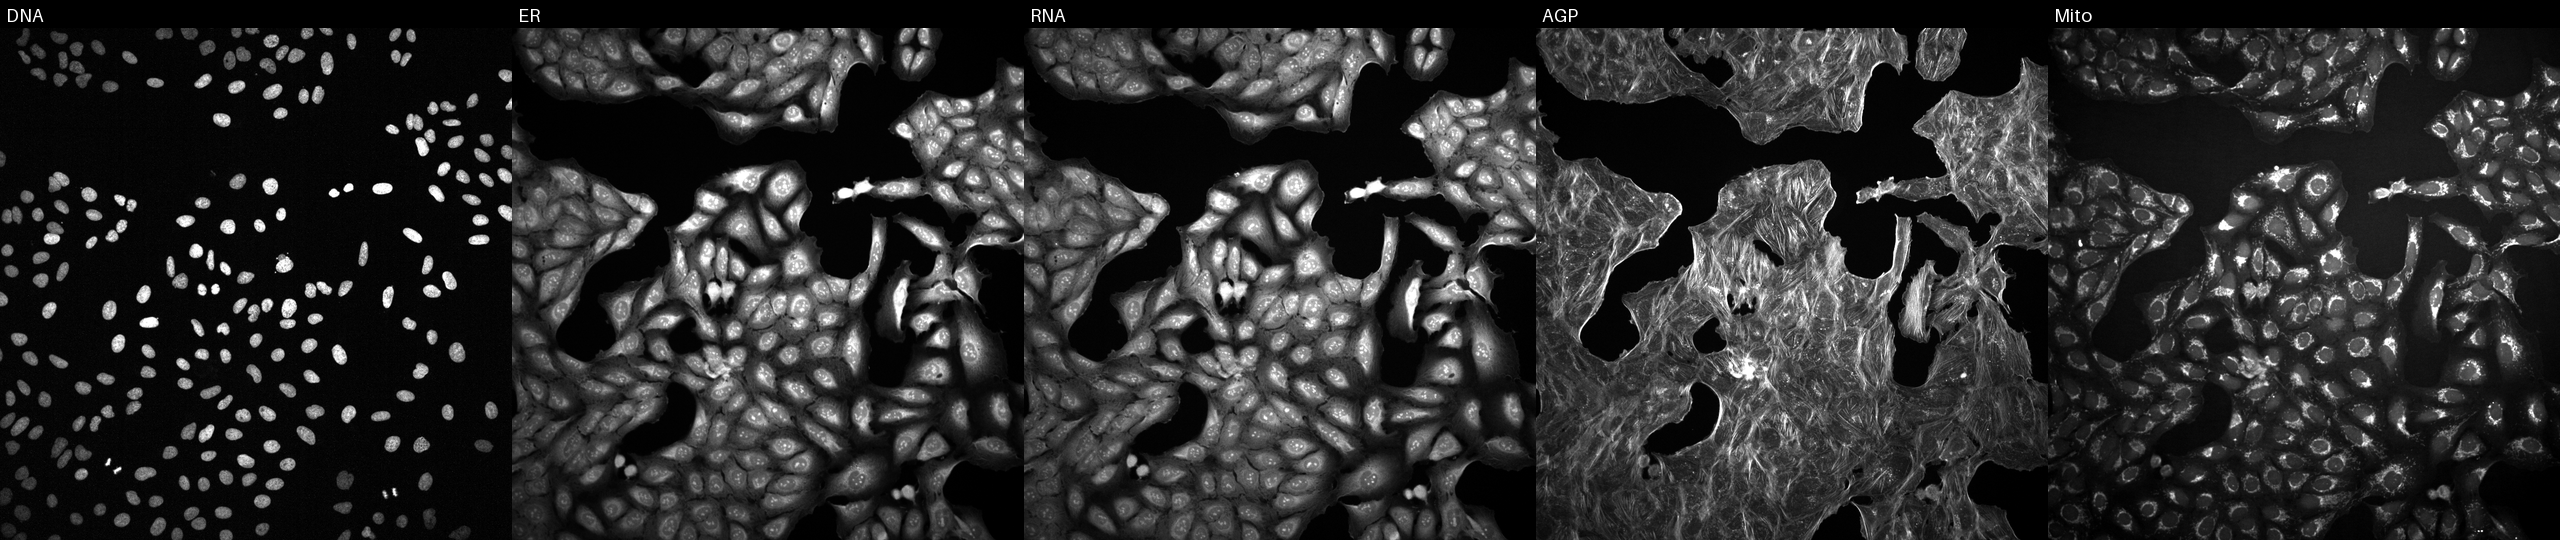
The five panels, left to right, show DNA (nuclei); ER (endoplasmic reticulum); RNA (nucleoli and cytoplasmic RNA); AGP (actin cytoskeleton, Golgi, and plasma membrane); Mito (mitochondria). U2OS osteosarcoma cells treated with a small-molecule compound (InChIKey VLNMQCLJWZDPCY-UHFFFAOYSA-N) (JUMP id JCP2022_094770). Cell Painting assay, JUMP-CP dataset. Source 2, plate 1053601756, well K06.